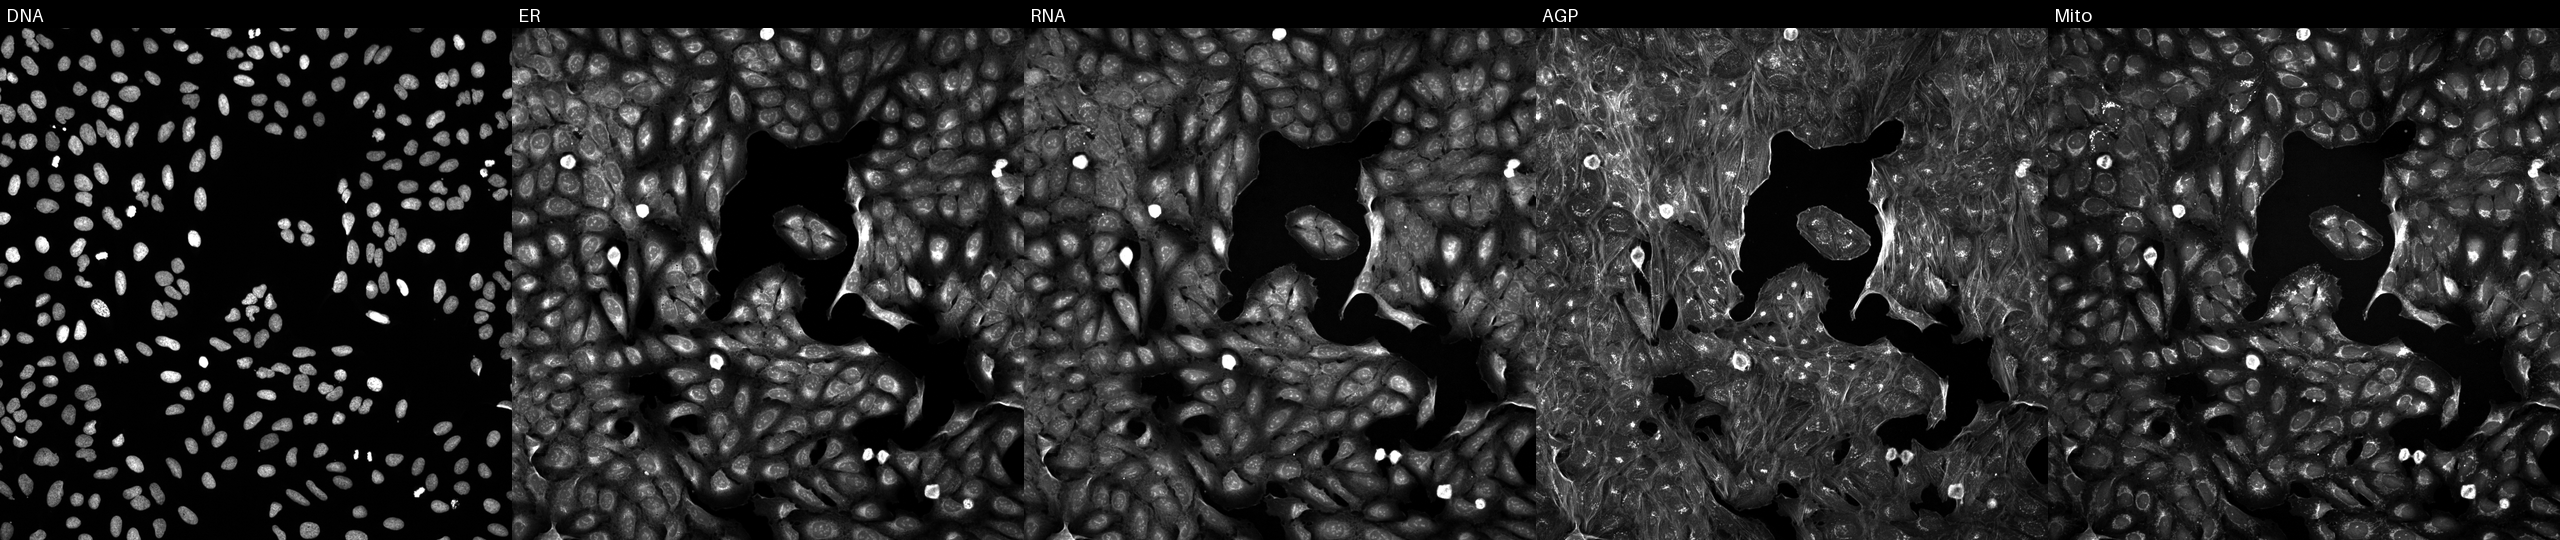
Panels show, left to right, Hoechst 33342, concanavalin A, SYTO 14, phalloidin and WGA, MitoTracker. U2OS osteosarcoma cells treated with a small-molecule compound (InChIKey GVJHHUAWPYXKBD-UHFFFAOYSA-N). Cell Painting assay, JUMP-CP dataset.